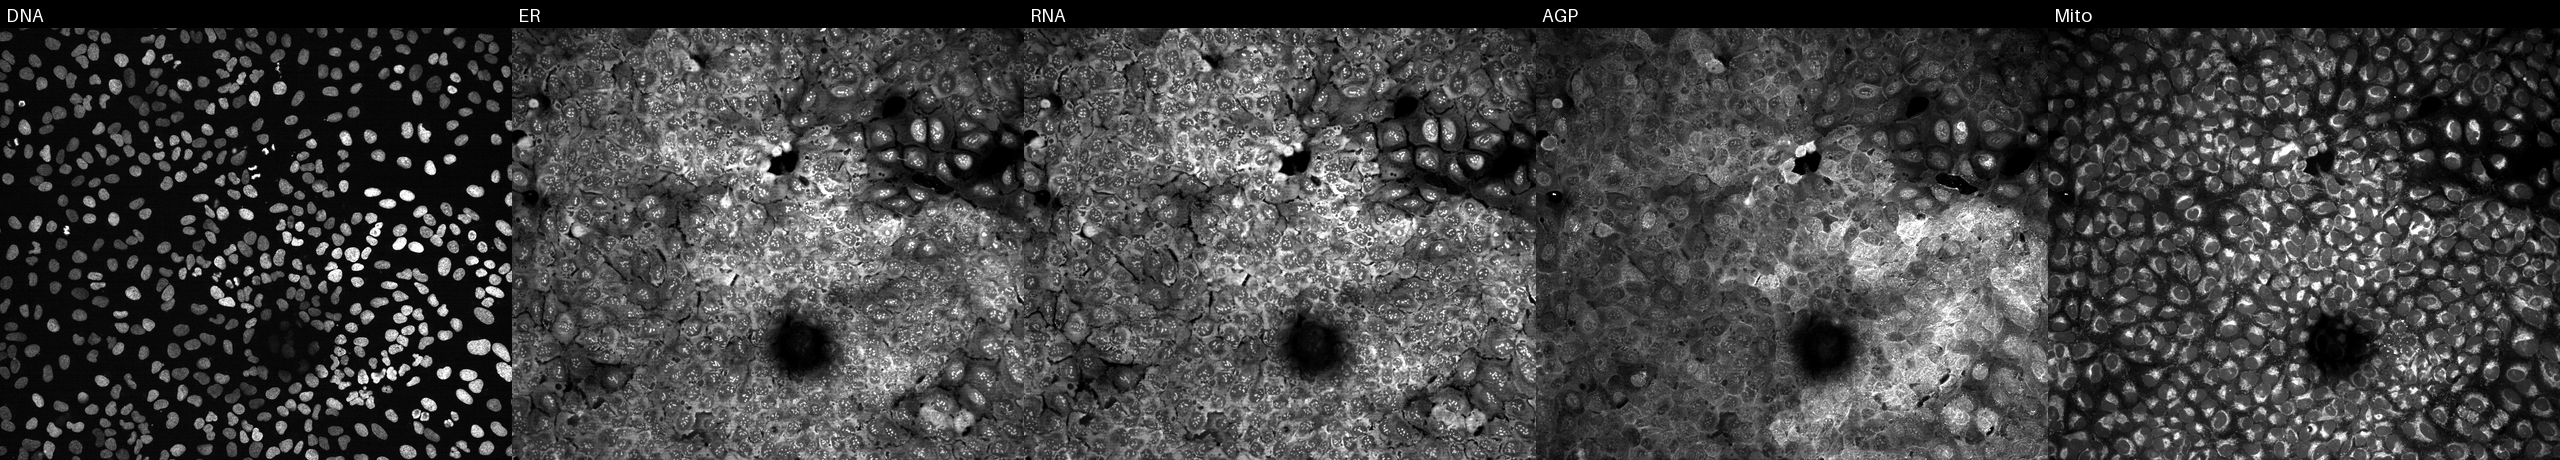
U2OS cells, Cell Painting assay, CRISPR-edited to disrupt NRG1. Panels show, left to right, Hoechst 33342, concanavalin A, SYTO 14, phalloidin and WGA, MitoTracker. Each panel is percentile-stretched 16-bit fluorescence. Source 13, plate CP-CC9-R4-04, well A08.